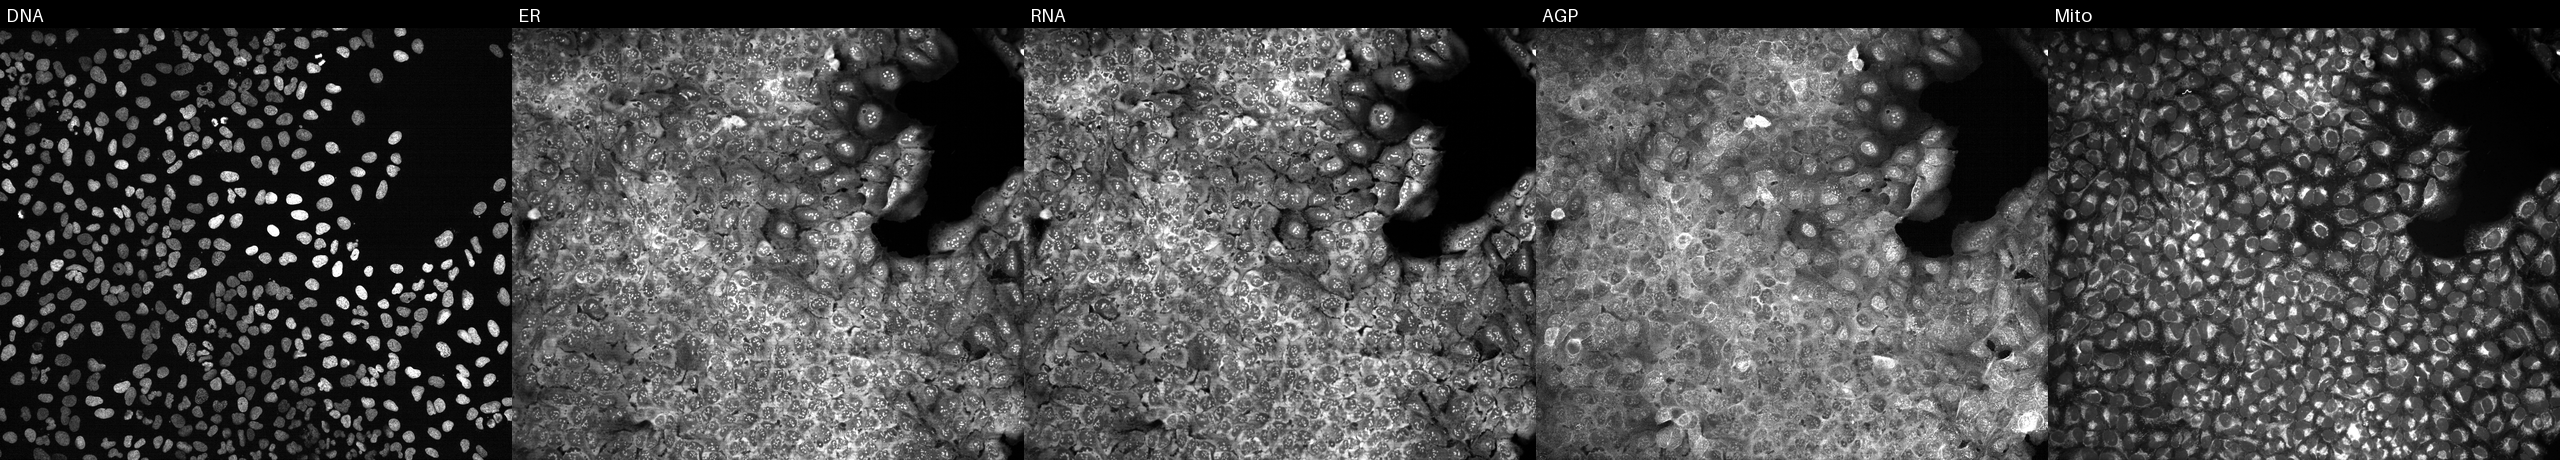
This image strip shows the five Cell Painting channels for a single field of U2OS cells with RHOBTB2 knocked out by CRISPR. From left to right: DNA (nuclei); ER (endoplasmic reticulum); RNA (nucleoli and cytoplasmic RNA); AGP (actin cytoskeleton, Golgi, and plasma membrane); Mito (mitochondria). Source 13, plate CP-CC9-R4-04, well O06.